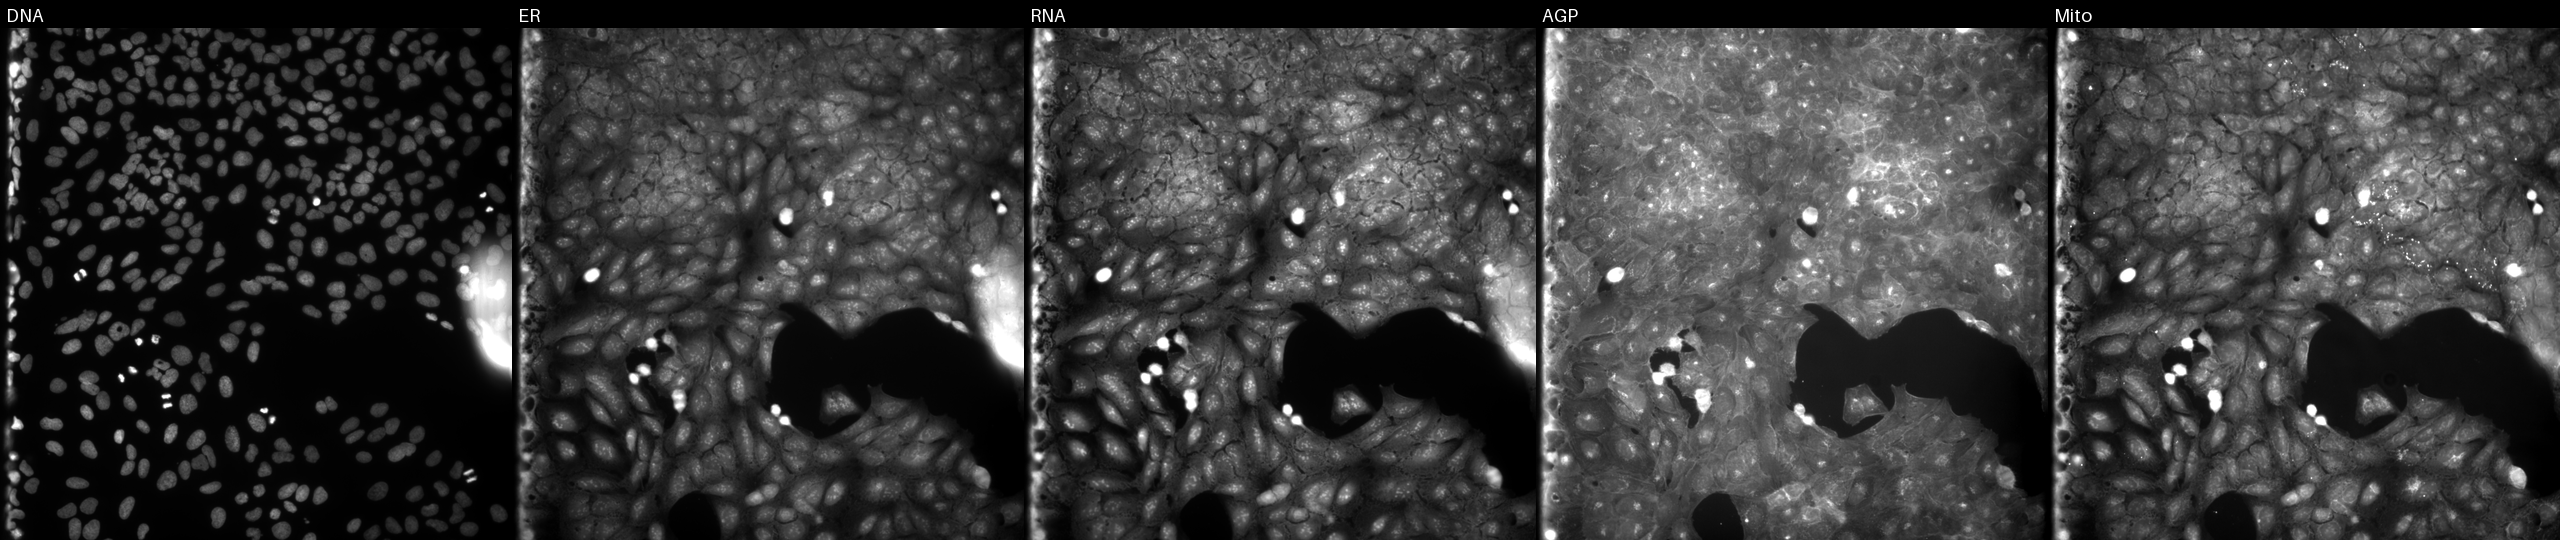
JUMP Cell Painting — COMPOUND plate. U2OS cells treated with a small-molecule compound (InChIKey BRXNUNNUTXLIRZ-UHFFFAOYSA-N). The five panels, left to right, show Hoechst 33342, concanavalin A, SYTO 14, phalloidin and WGA, MitoTracker. Source 9, plate GR00003382, well O11.